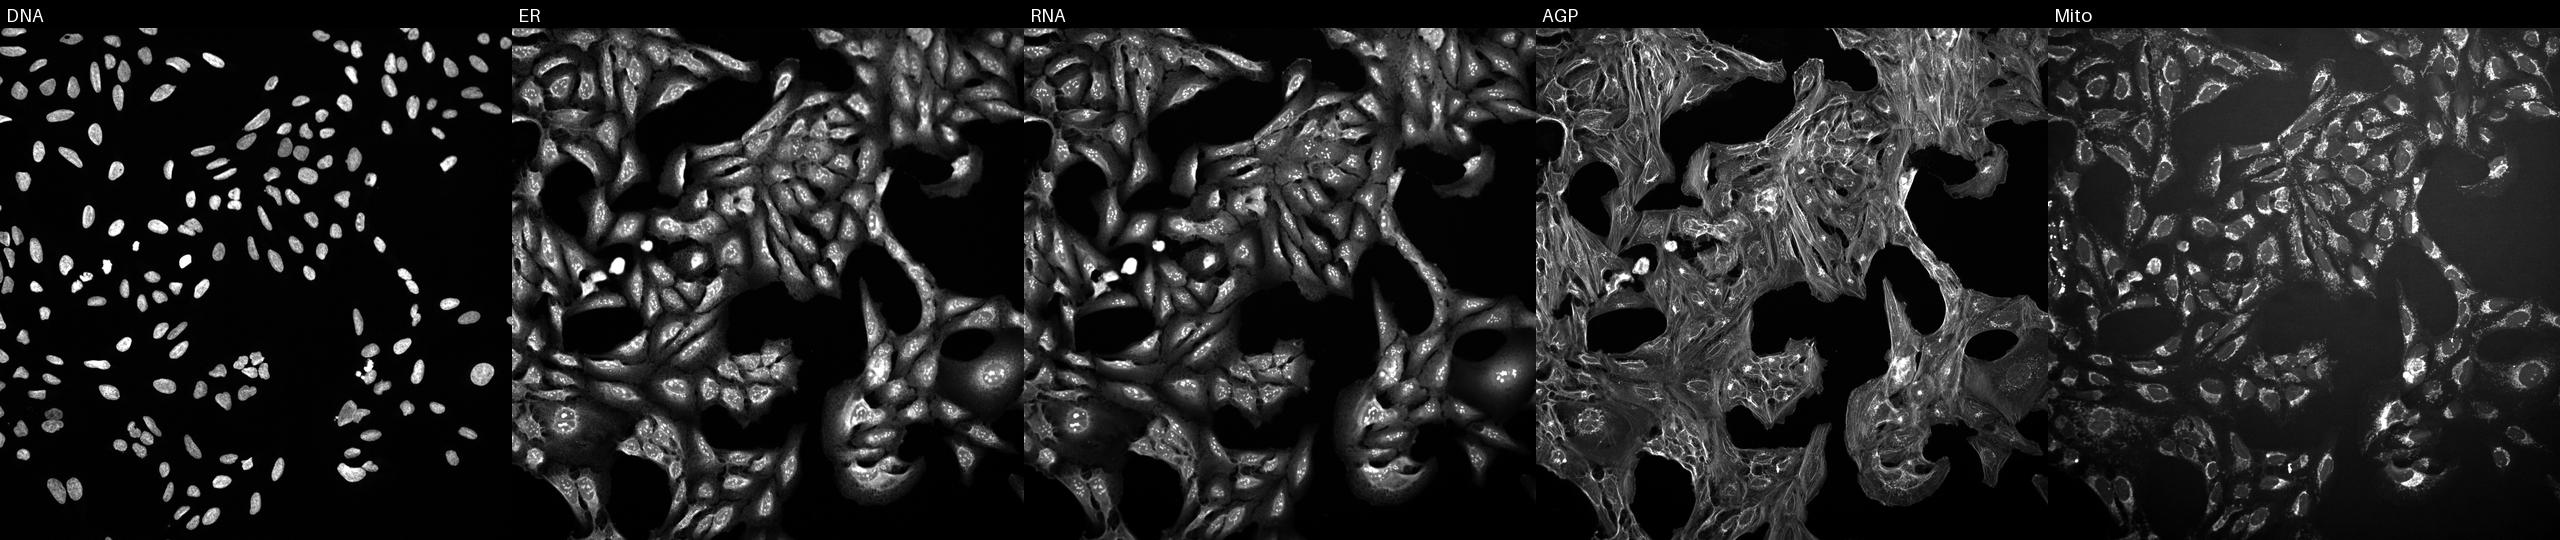
U2OS cells, Cell Painting assay, treated with DMSO vehicle only (negative control) (JUMP id JCP2022_033924). Channels (left→right): DNA, ER, RNA, AGP, and Mito. Each panel is percentile-stretched 16-bit fluorescence.